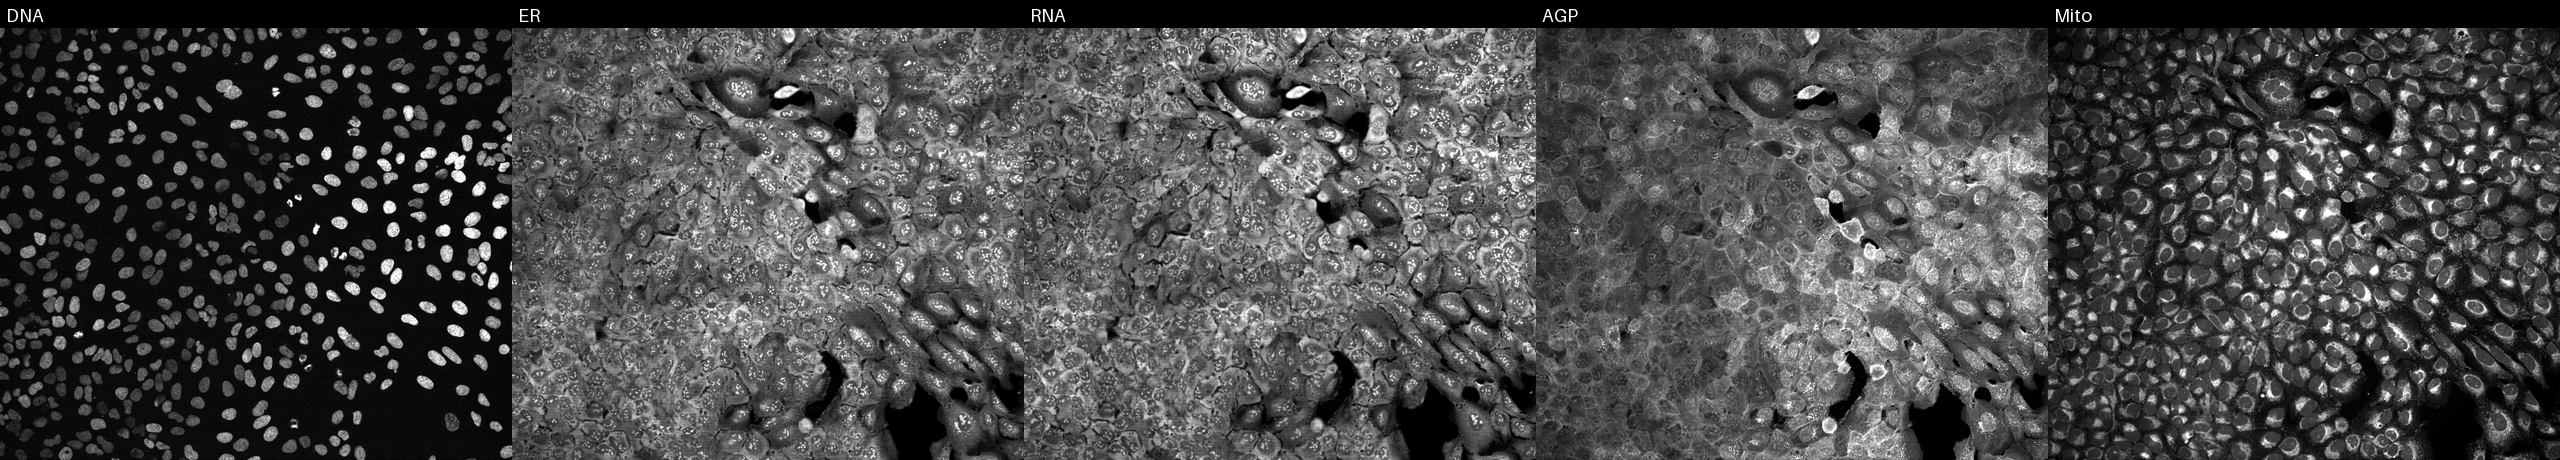
Five-channel Cell Painting image of U2OS cells with RASA3 knocked out by CRISPR. The five panels, left to right, show Hoechst 33342, concanavalin A, SYTO 14, phalloidin and WGA, MitoTracker. Source 13, plate CP-CC9-R4-04, well B04.